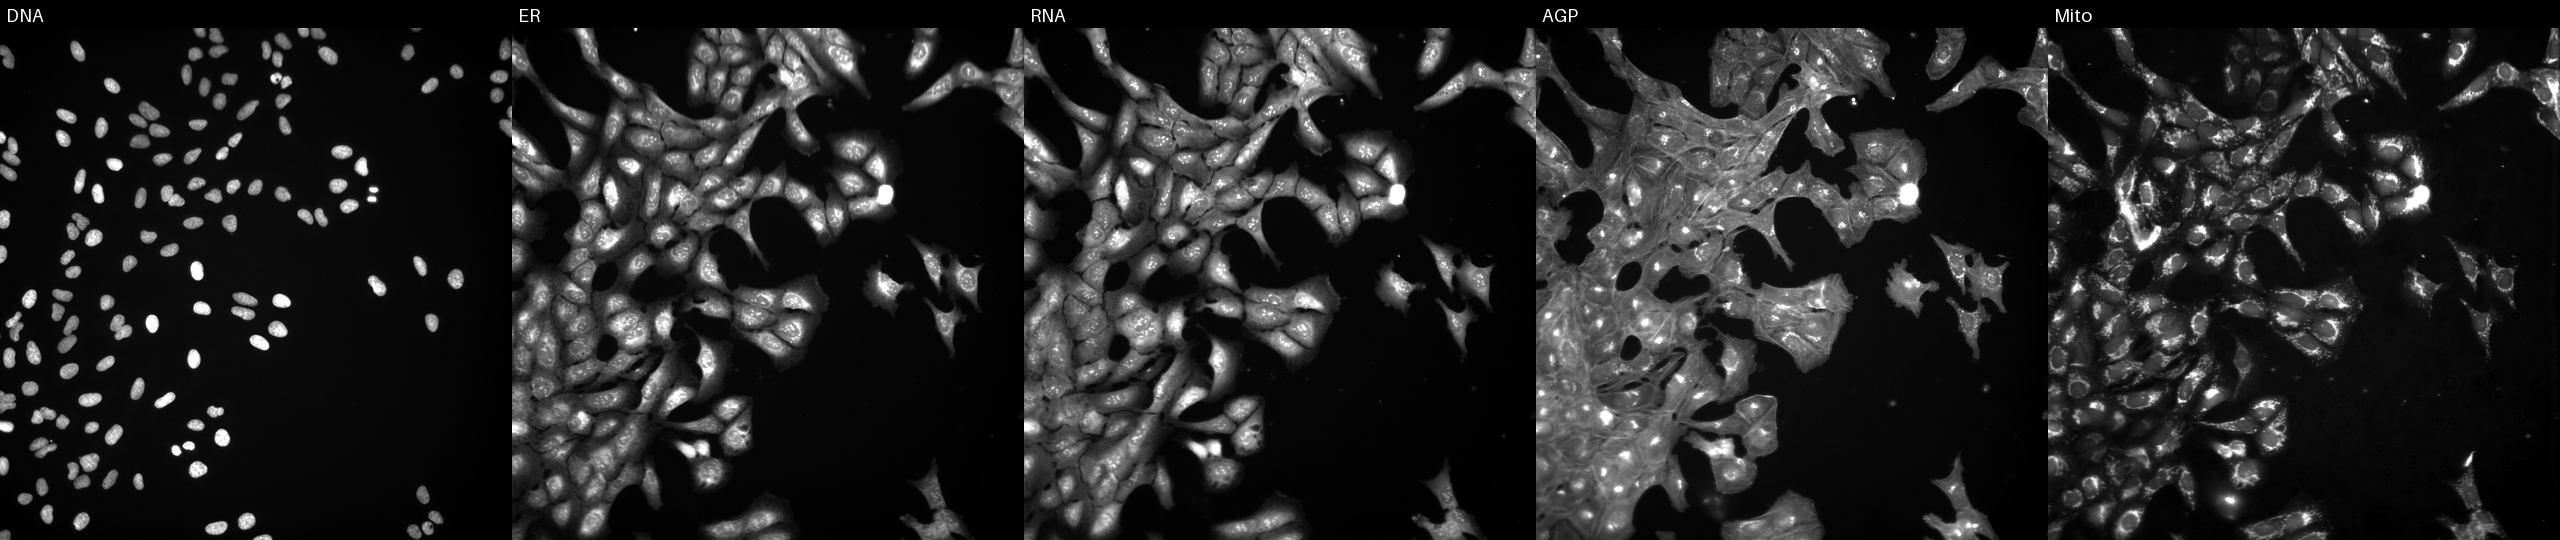
This image strip shows the five Cell Painting channels for a single field of U2OS cells treated with a small-molecule compound (JUMP id JCP2022_020163). Channels (left→right): Hoechst 33342, concanavalin A, SYTO 14, phalloidin and WGA, MitoTracker.